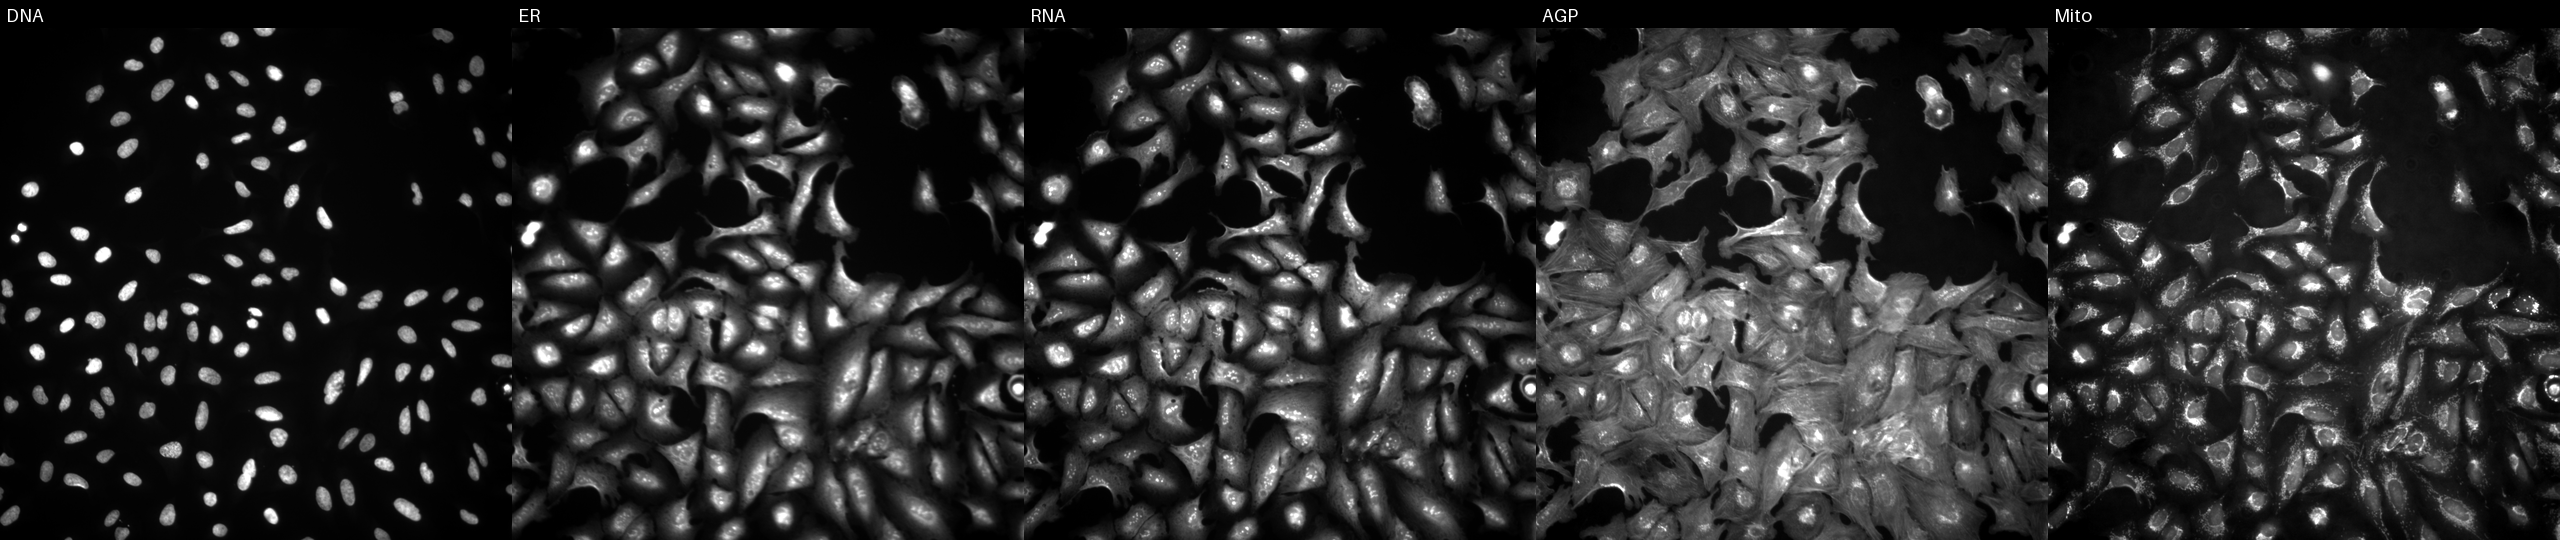
High-content fluorescence microscopy (Cell Painting). Cell line: U2OS. Perturbation: with RSL24D1 overexpressed (ORF) (JUMP id JCP2022_914809). The five panels, left to right, show Hoechst 33342, concanavalin A, SYTO 14, phalloidin and WGA, MitoTracker. Source 4, plate BR00124784, well P10.